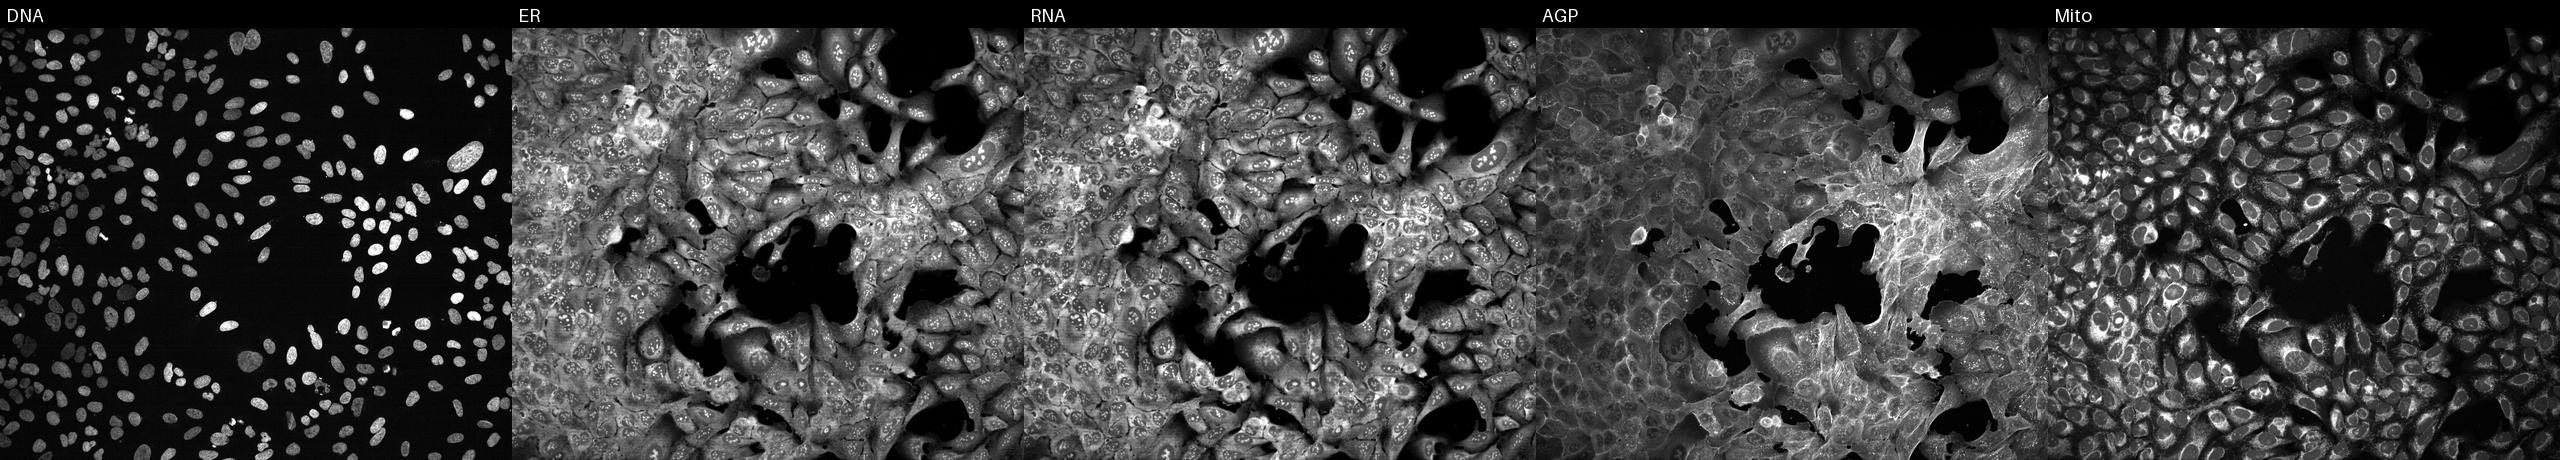
U2OS cells, Cell Painting assay, following CRISPR knockout of RHBDD2. From left to right: Hoechst 33342, concanavalin A, SYTO 14, phalloidin and WGA, MitoTracker. Each panel is percentile-stretched 16-bit fluorescence. Source 13, plate CP-CC9-R6-19, well A21.